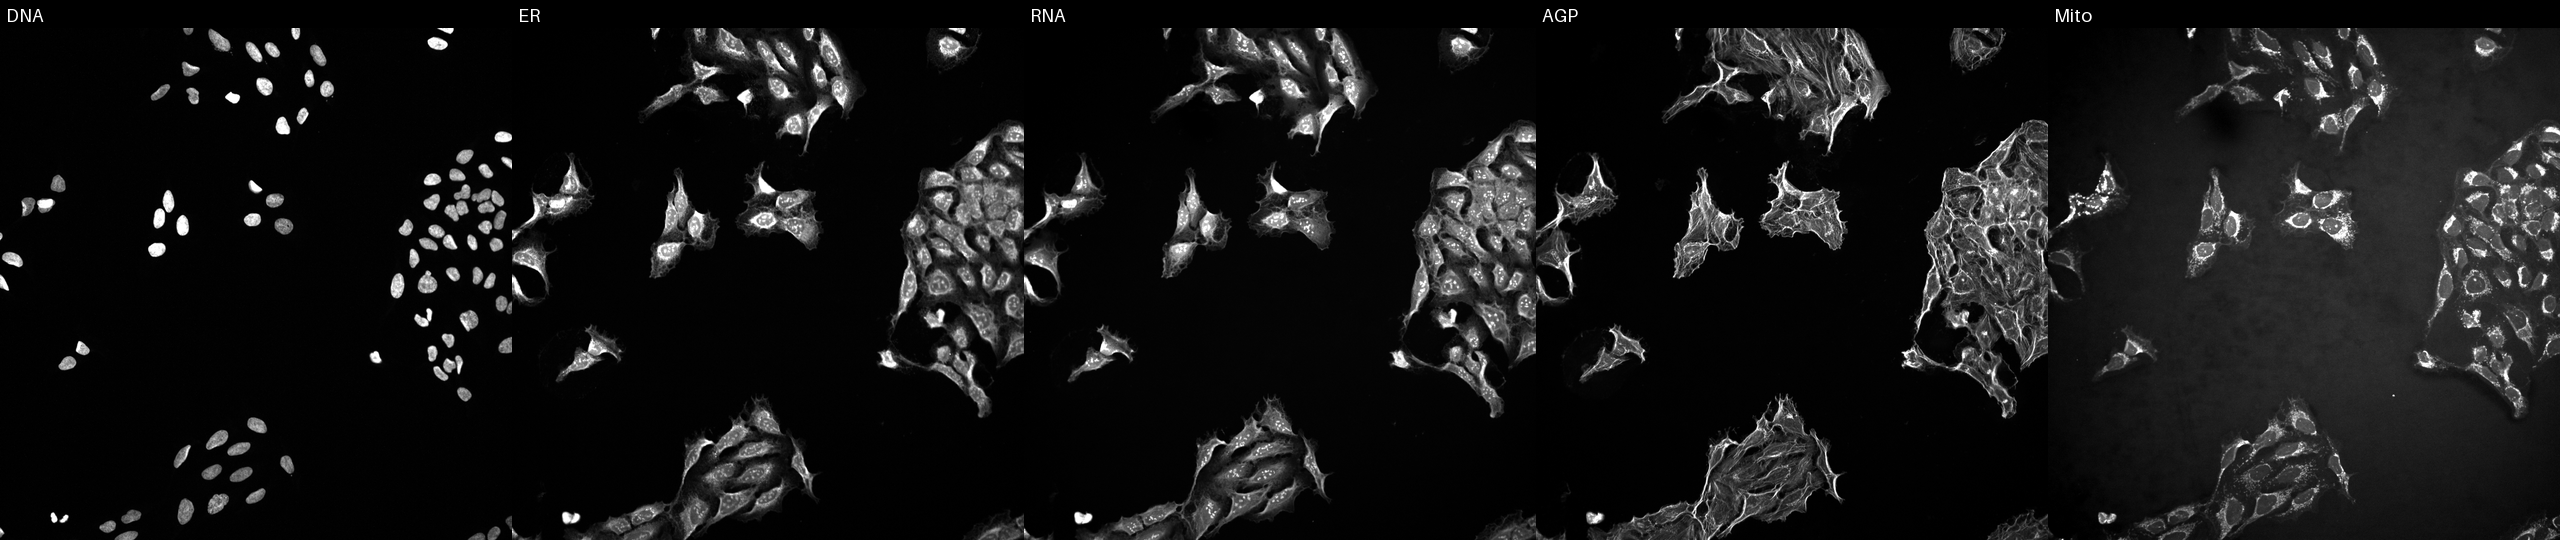
Five-channel Cell Painting image of U2OS cells exposed to a small-molecule compound. The five panels, left to right, show DNA, ER, RNA, AGP, and Mito.